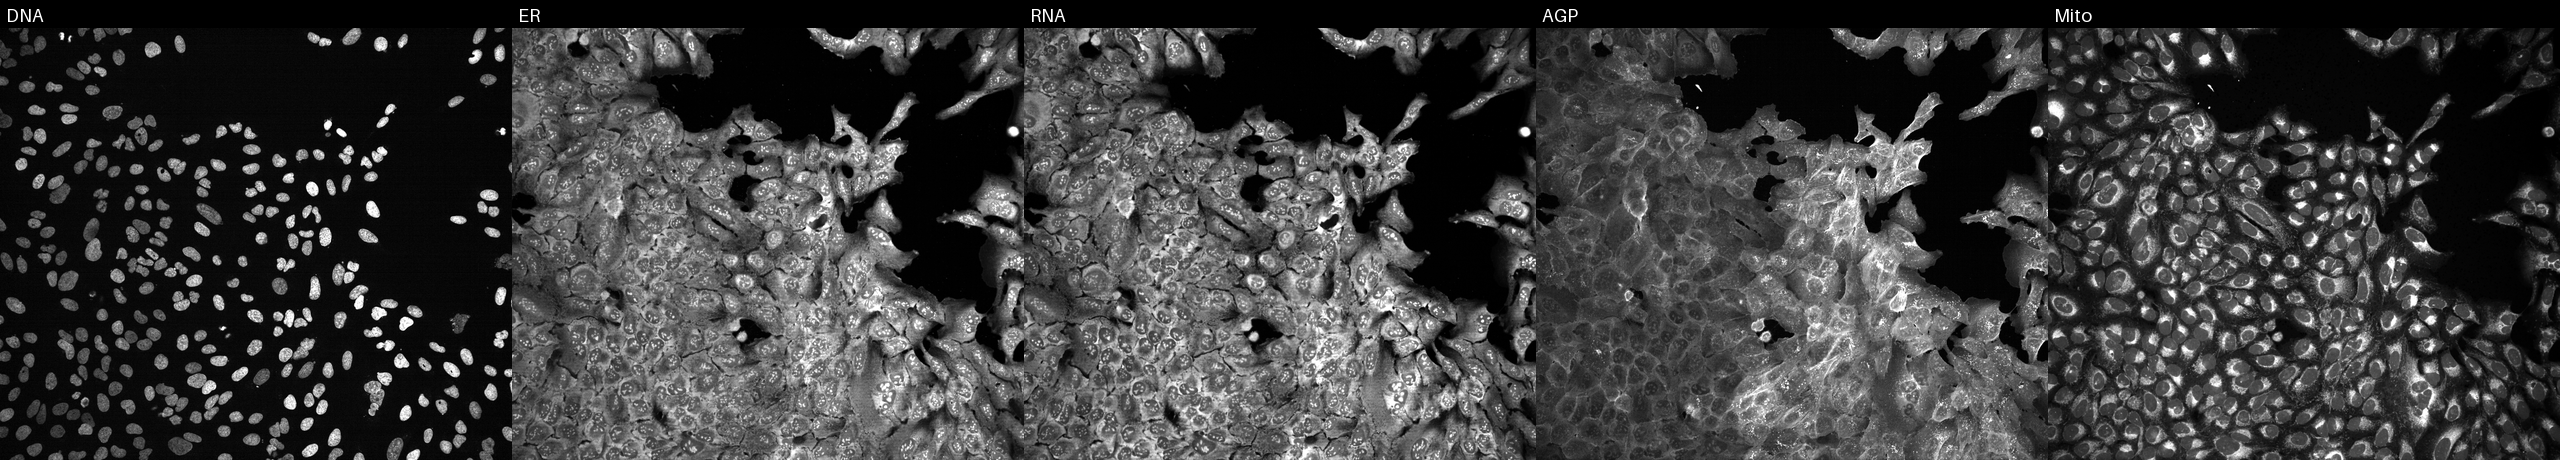
This image strip shows the five Cell Painting channels for a single field of U2OS cells with HTRA1 knocked out by CRISPR. Channels (left→right): Hoechst 33342, concanavalin A, SYTO 14, phalloidin and WGA, MitoTracker. Source 13, plate CP-CC9-R6-19, well K11.